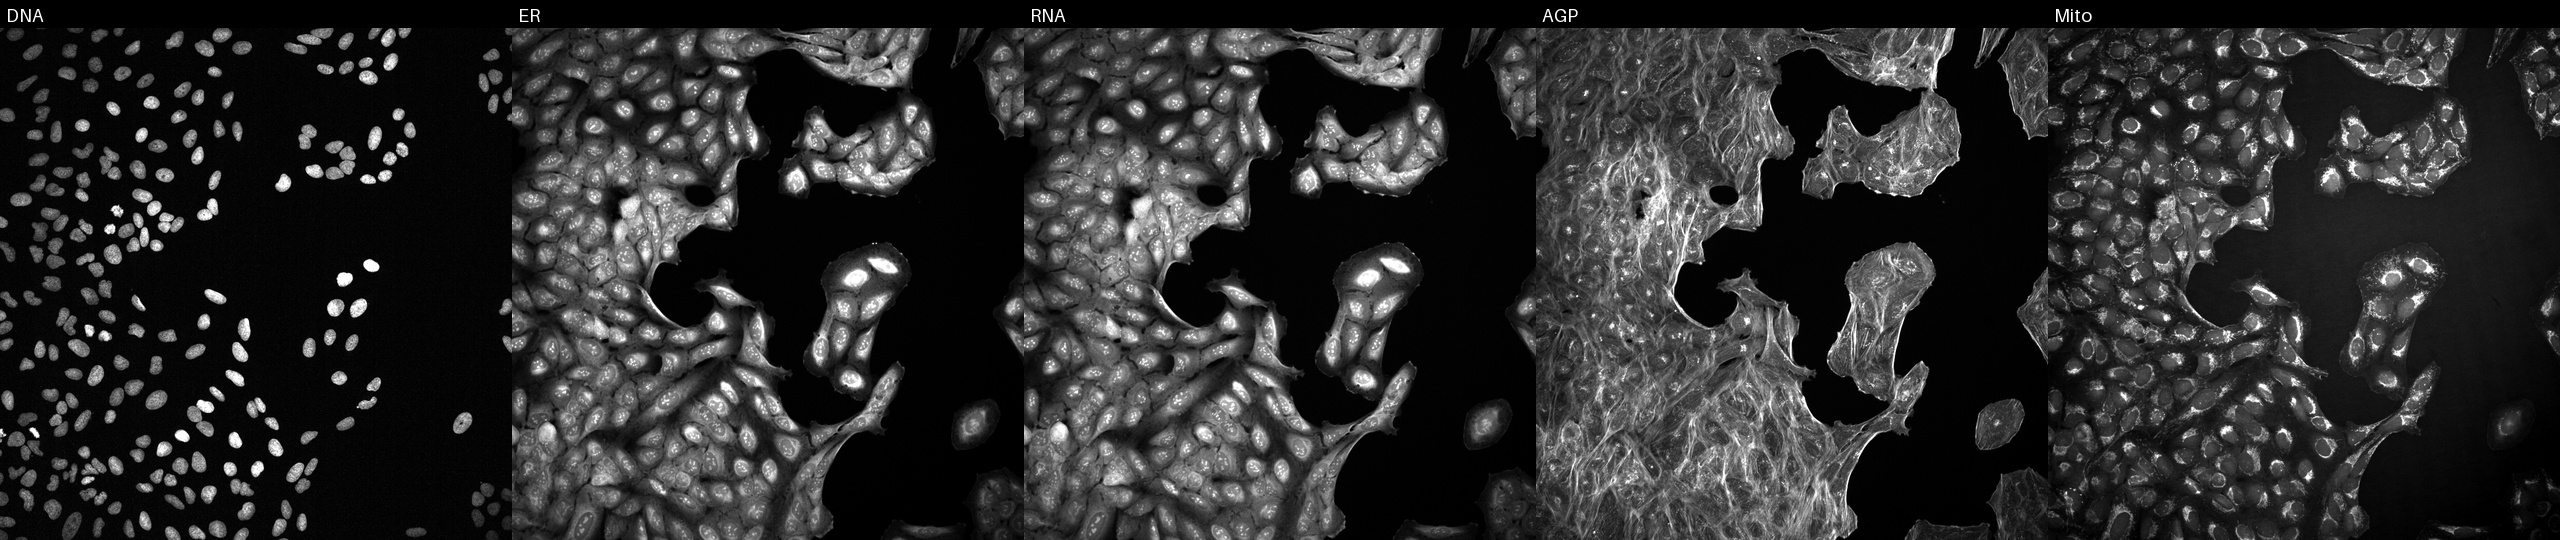
This image strip shows the five Cell Painting channels for a single field of U2OS cells treated with DMSO vehicle only (negative control). From left to right: DNA, ER, RNA, AGP, and Mito.